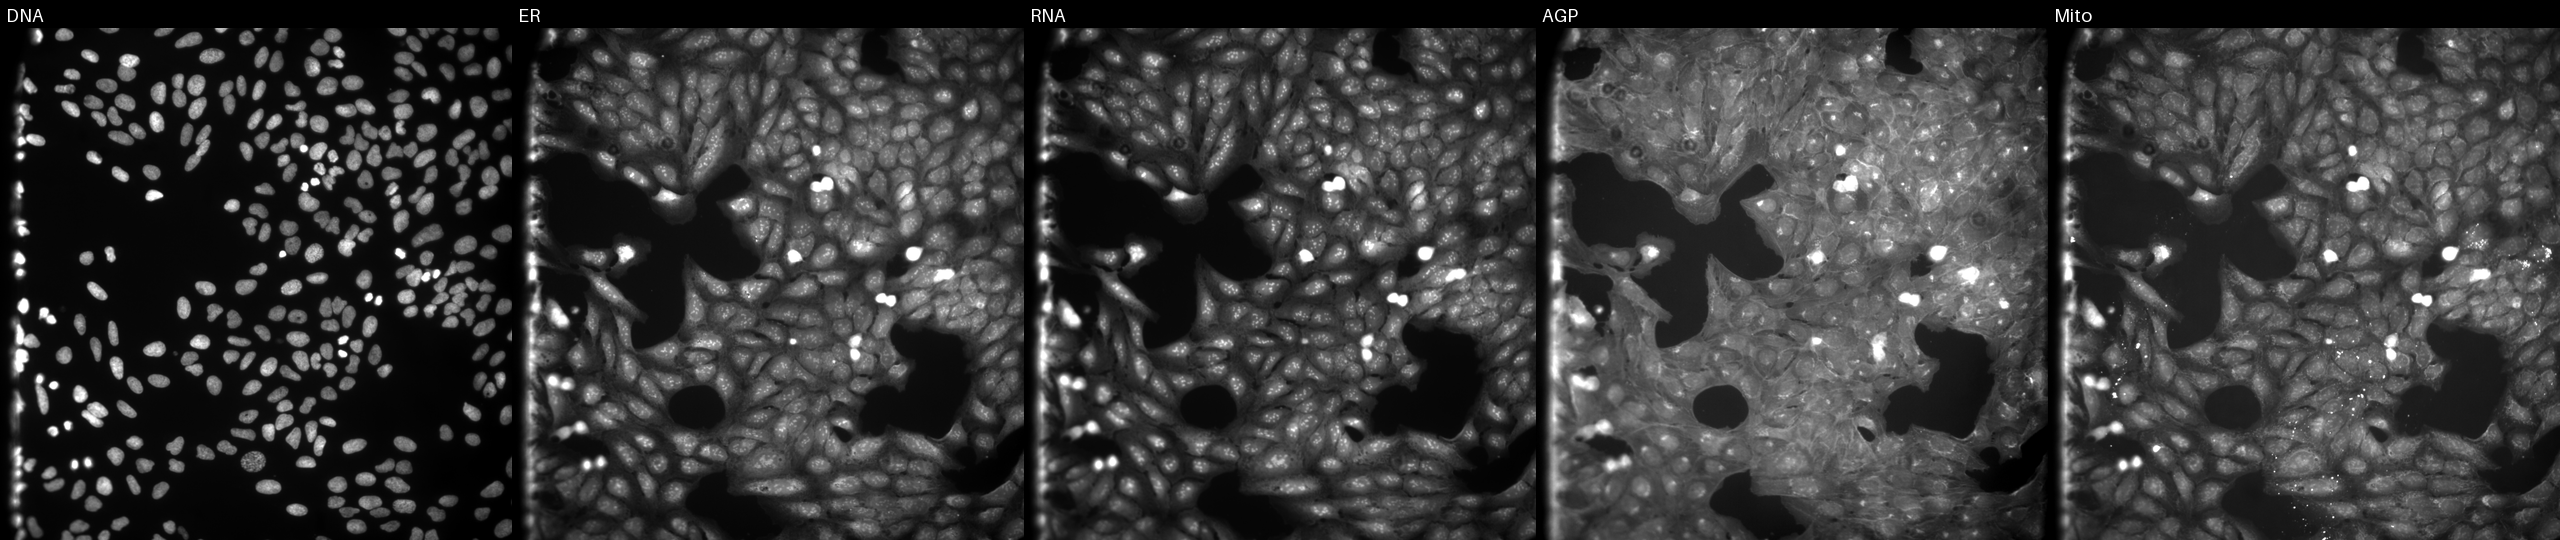
Five-channel Cell Painting image of U2OS cells exposed to the positive-control compound dexamethasone. The five panels, left to right, show Hoechst 33342, concanavalin A, SYTO 14, phalloidin and WGA, MitoTracker.